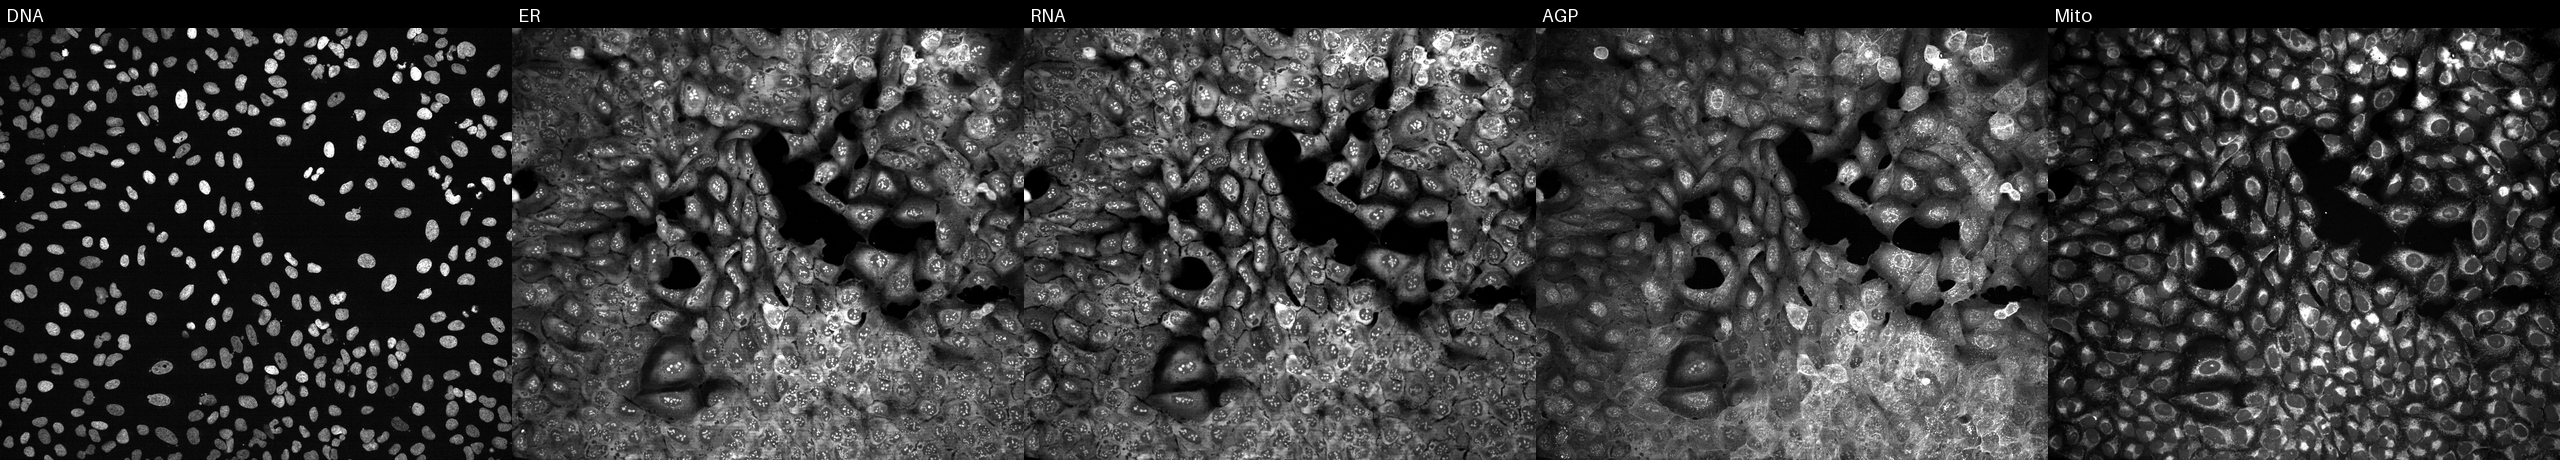
This image strip shows the five Cell Painting channels for a single field of U2OS cells CRISPR-edited to disrupt SLC5A6. Panels show, left to right, DNA (nuclei); ER (endoplasmic reticulum); RNA (nucleoli and cytoplasmic RNA); AGP (actin cytoskeleton, Golgi, and plasma membrane); Mito (mitochondria). Source 13, plate CP-CC9-R4-04, well P18.